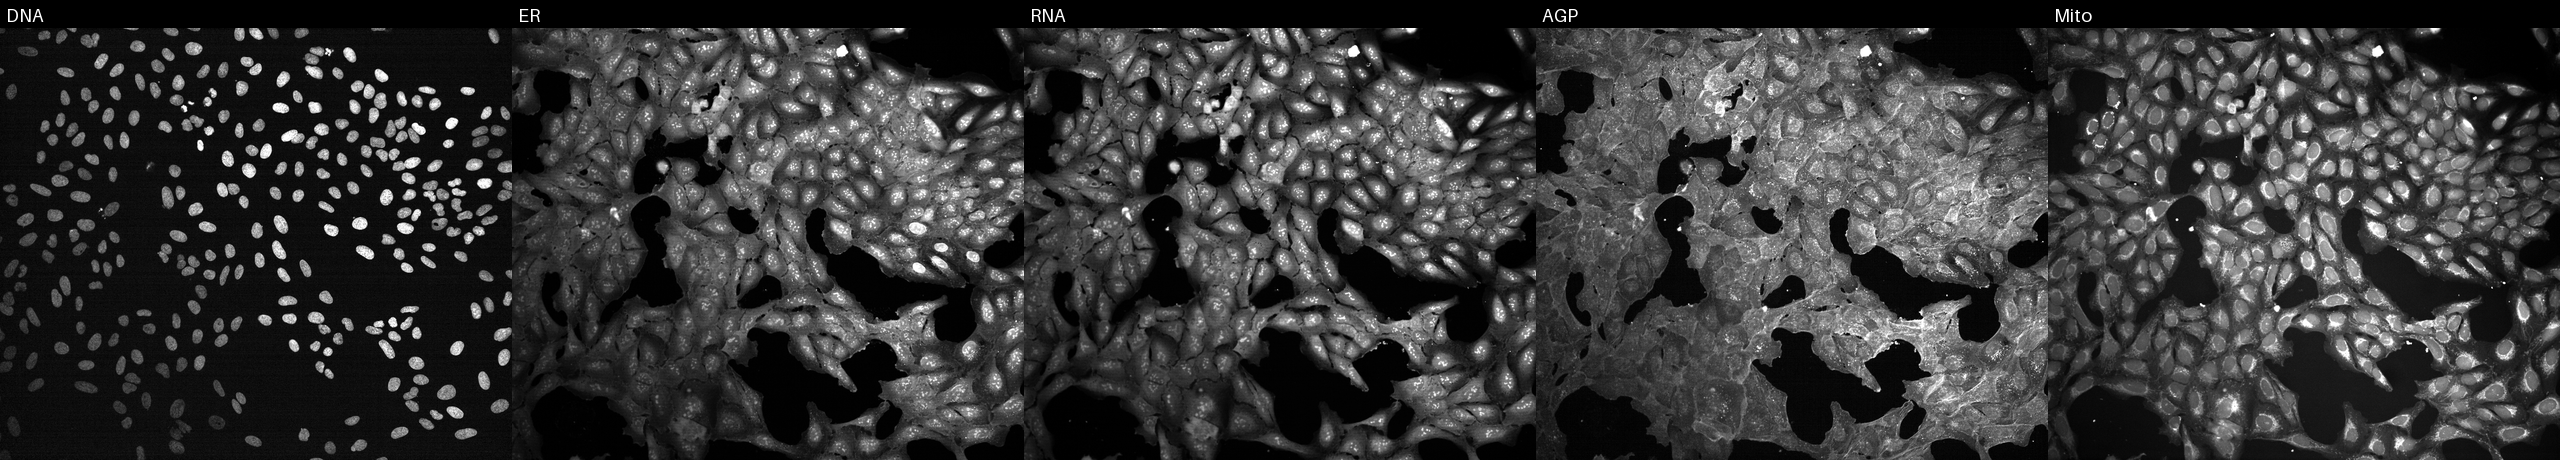
U2OS cells, Cell Painting assay, treated with a small-molecule compound (InChIKey LPYXWGMUVRGUOY-UHFFFAOYSA-N) (JUMP id JCP2022_050997). Channels (left→right): DNA, ER, RNA, AGP, and Mito. Each panel is percentile-stretched 16-bit fluorescence. Source 7, plate CP2-SC1-25, well A03.